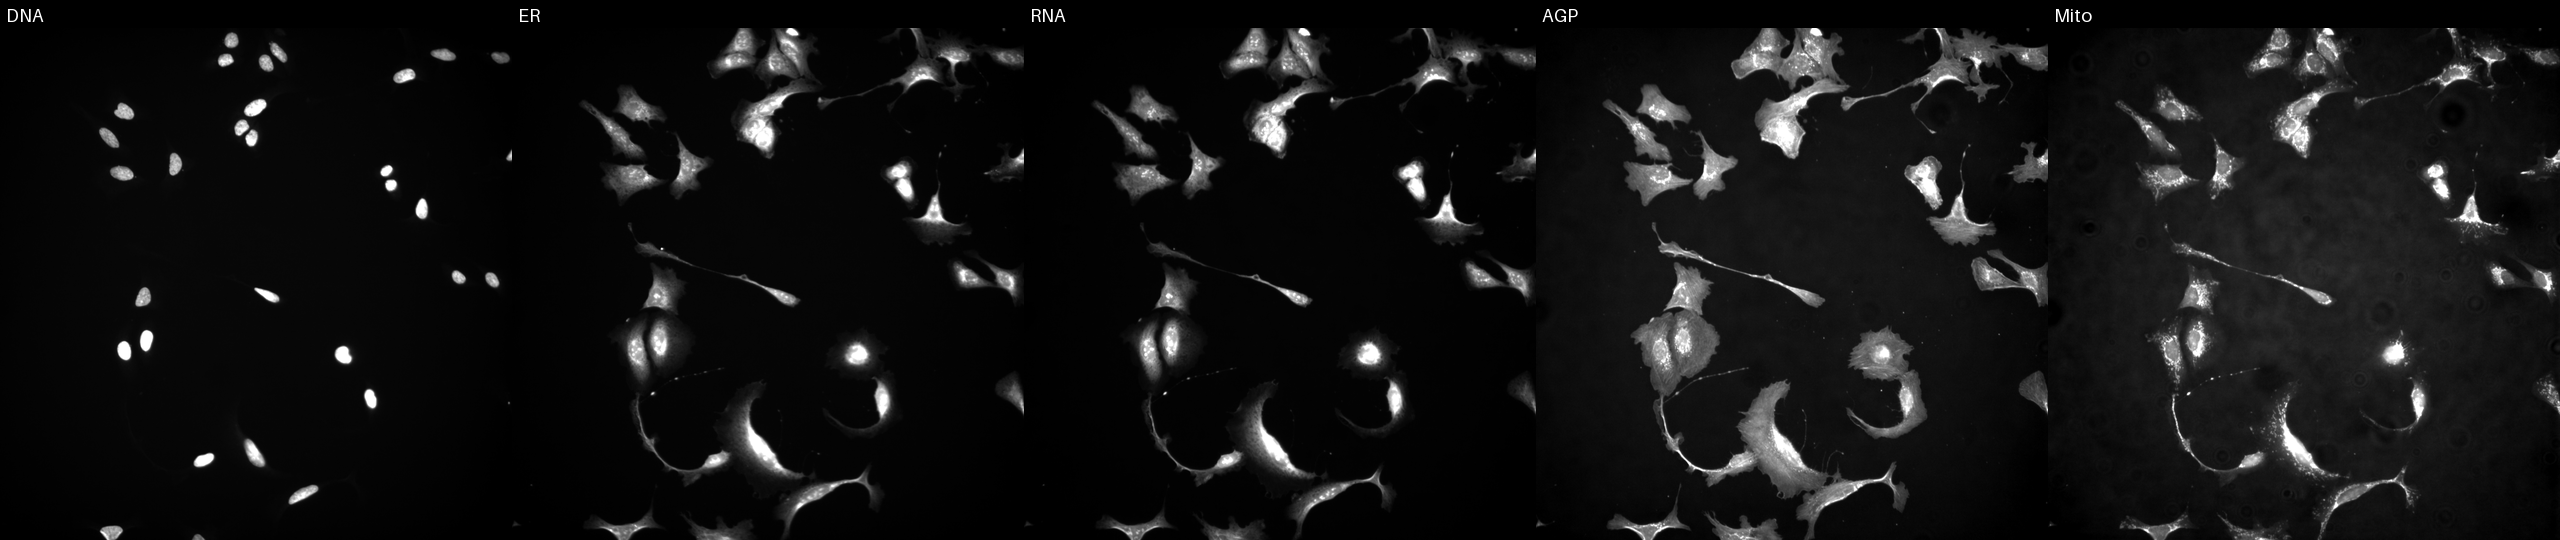
U2OS cells, Cell Painting assay, with MAPK14 overexpressed (ORF) (JUMP id JCP2022_913628). The five panels, left to right, show DNA (nuclei); ER (endoplasmic reticulum); RNA (nucleoli and cytoplasmic RNA); AGP (actin cytoskeleton, Golgi, and plasma membrane); Mito (mitochondria). Each panel is percentile-stretched 16-bit fluorescence.